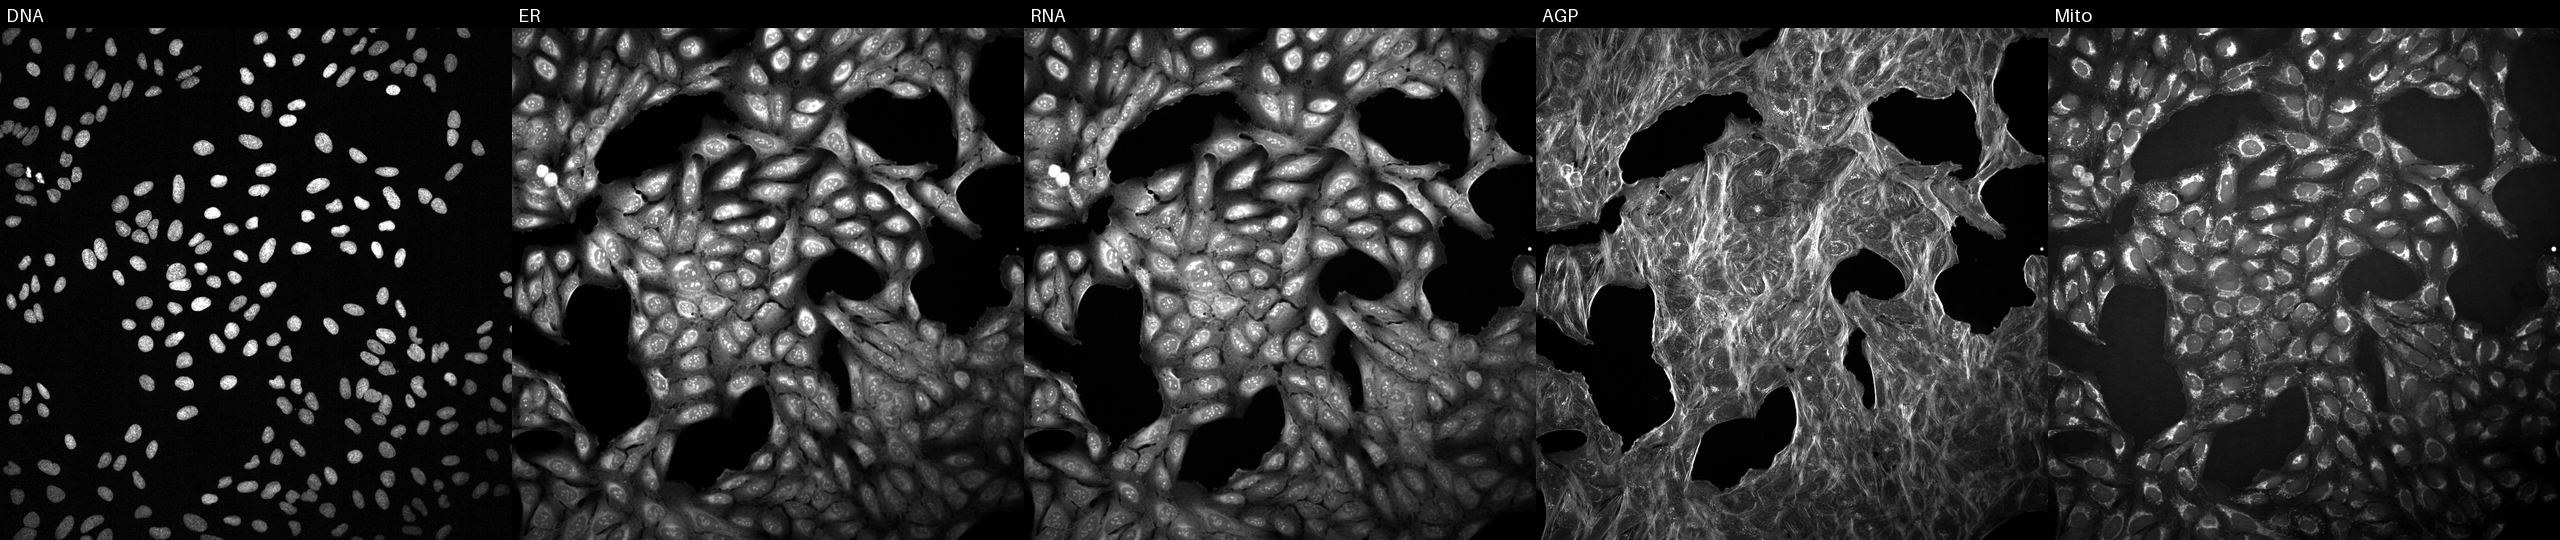
Five-channel Cell Painting image of U2OS cells with an unidentified perturbation (not annotated in JUMP metadata). From left to right: DNA (nuclei); ER (endoplasmic reticulum); RNA (nucleoli and cytoplasmic RNA); AGP (actin cytoskeleton, Golgi, and plasma membrane); Mito (mitochondria).